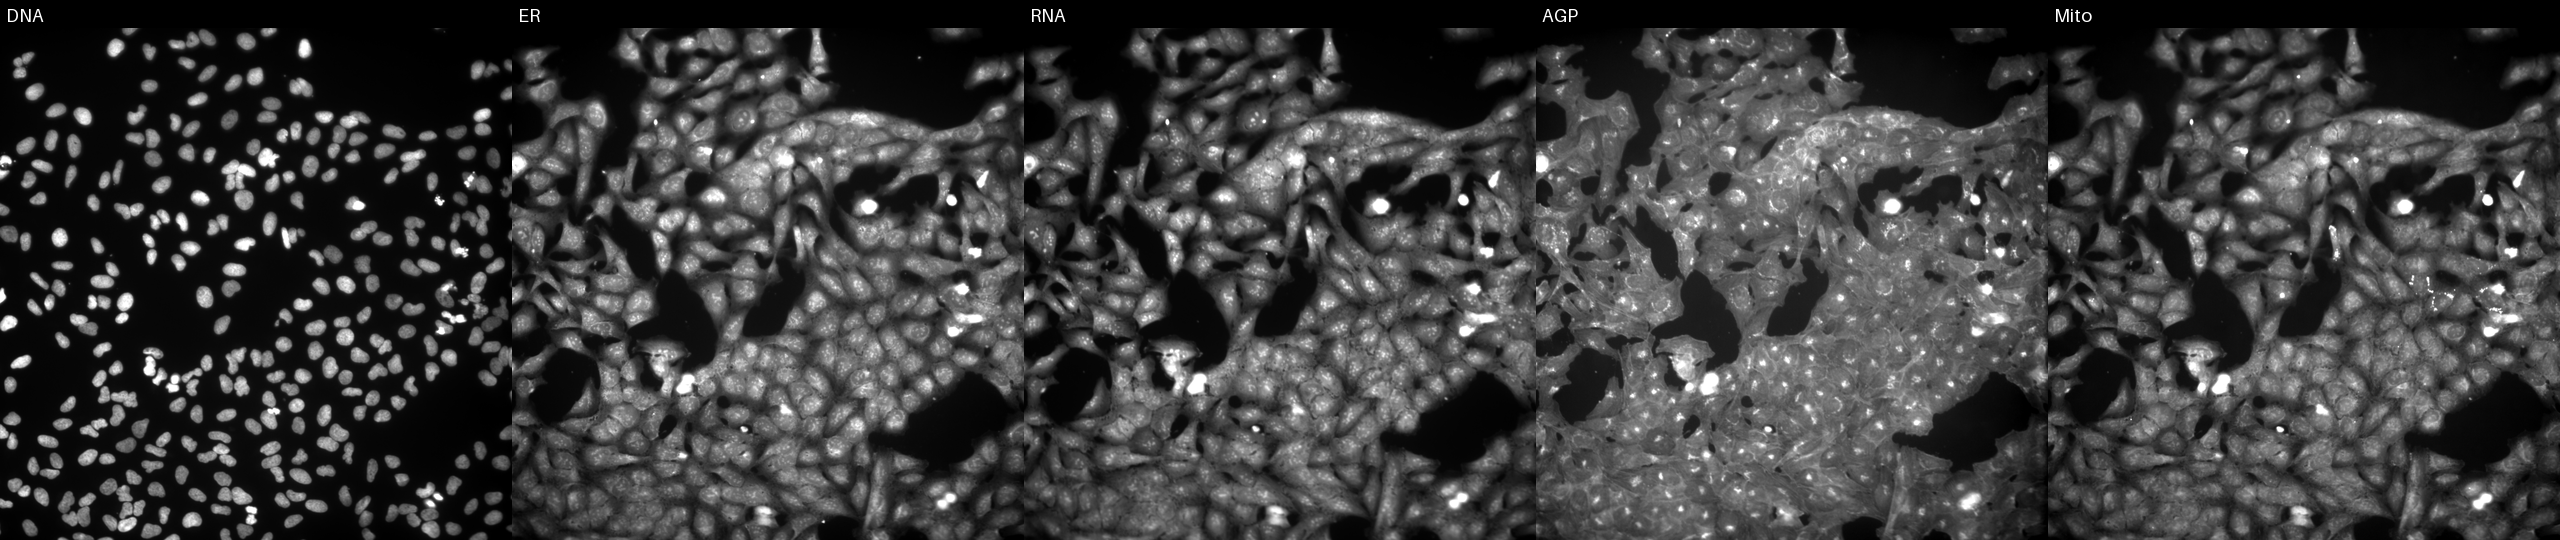
This image strip shows the five Cell Painting channels for a single field of U2OS cells exposed to the positive-control compound NVS-PAK1-1. Panels show, left to right, DNA, ER, RNA, AGP, and Mito.